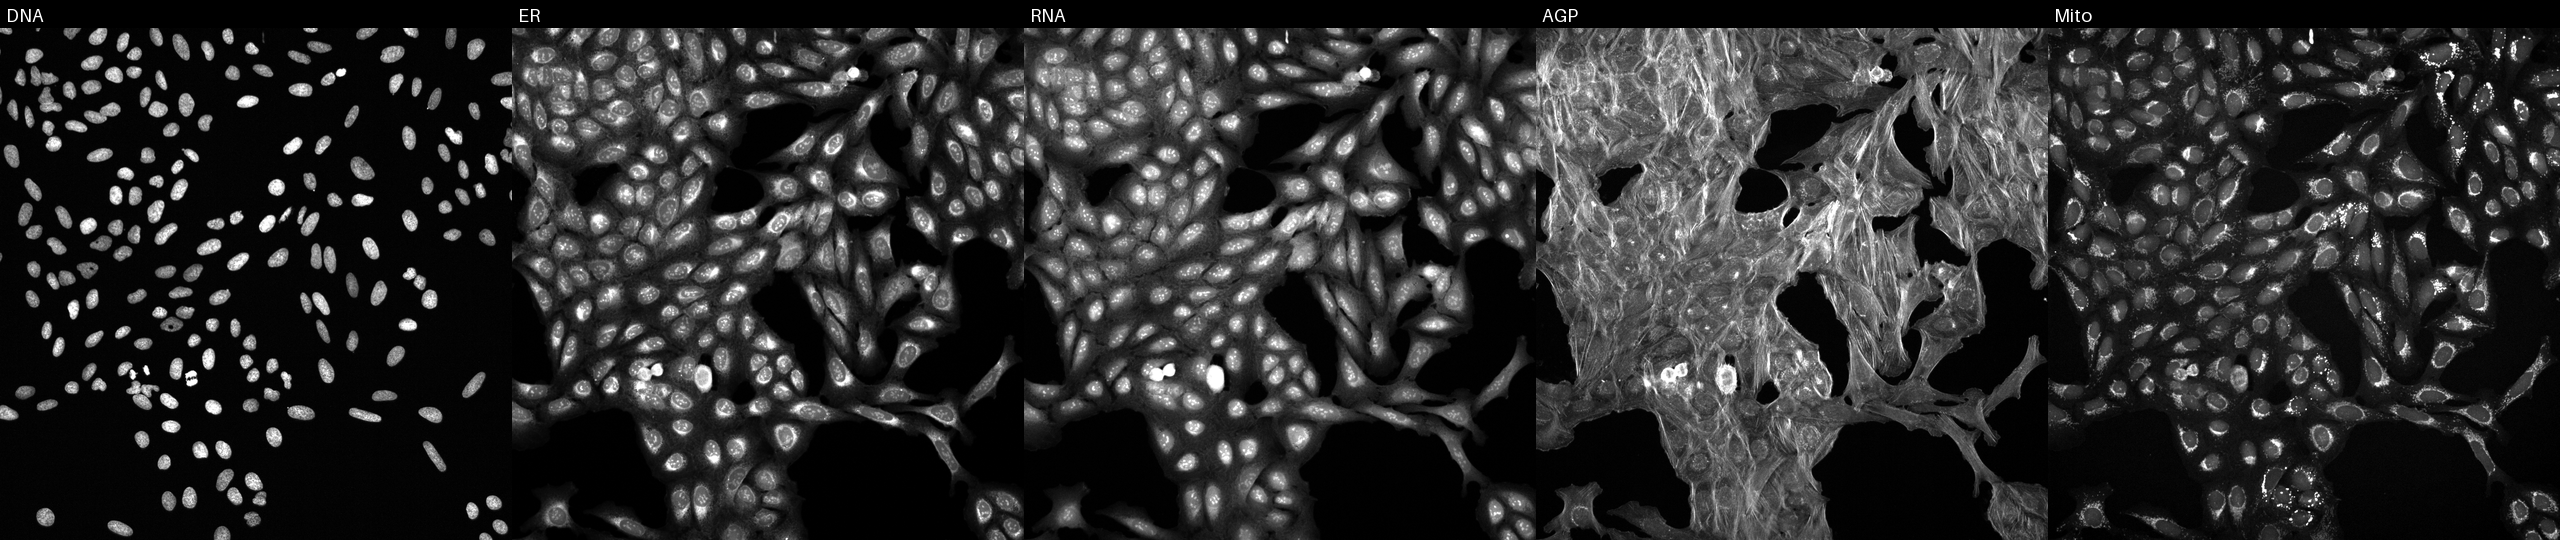
U2OS cells, Cell Painting assay, treated with DMSO vehicle only (negative control). Panels show, left to right, DNA (nuclei); ER (endoplasmic reticulum); RNA (nucleoli and cytoplasmic RNA); AGP (actin cytoskeleton, Golgi, and plasma membrane); Mito (mitochondria). Each panel is percentile-stretched 16-bit fluorescence. Source 6, plate 110000293081, well N06.